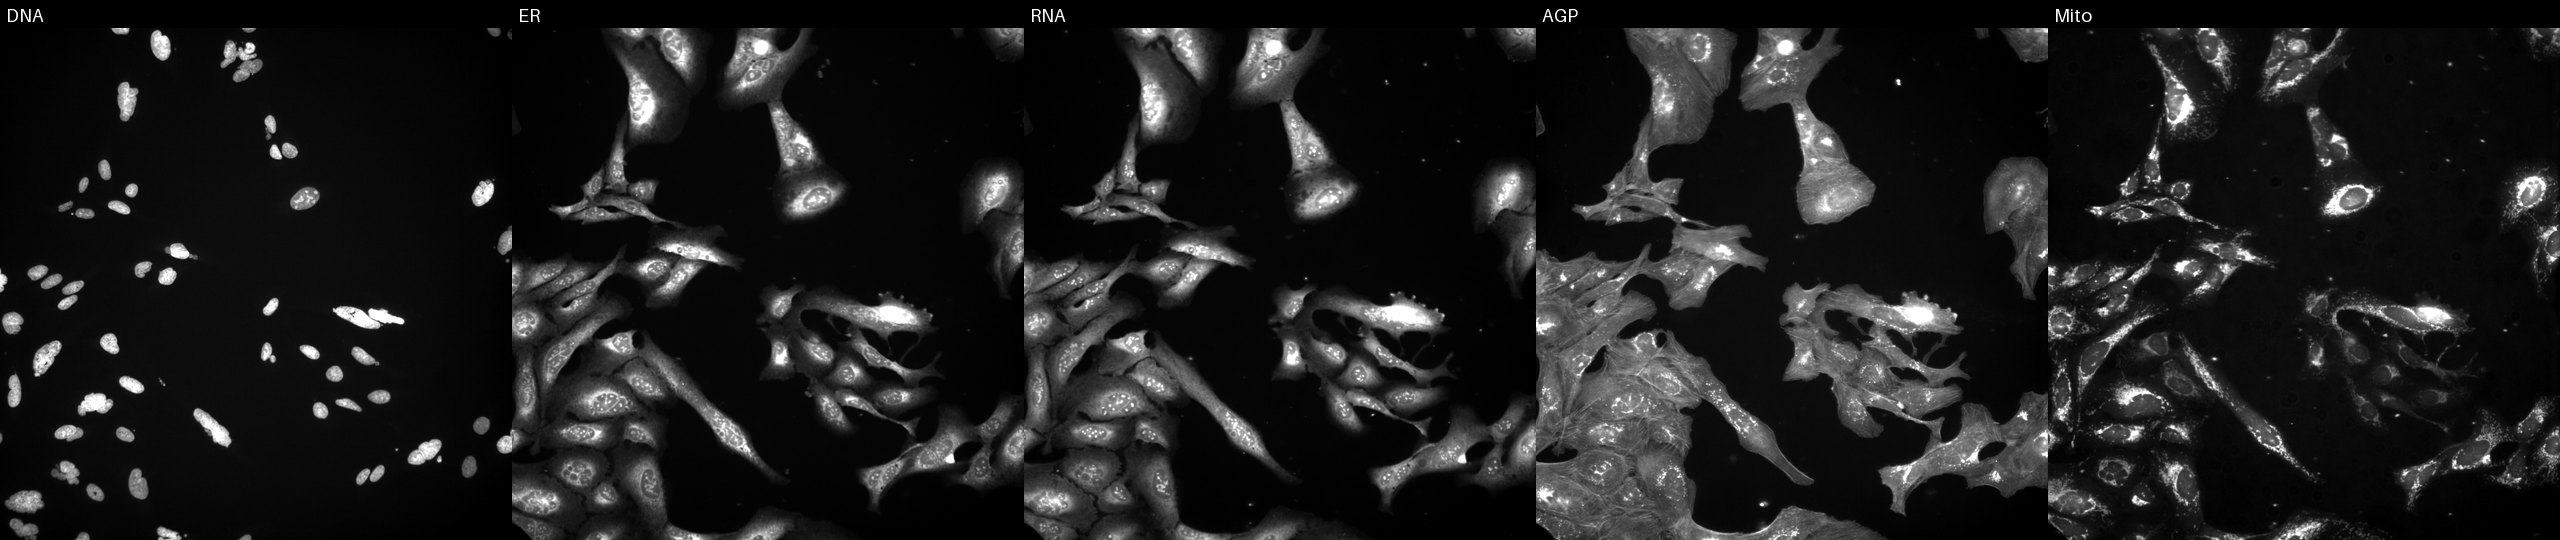
JUMP Cell Painting — TARGET2 plate. U2OS cells exposed to a small-molecule compound (JUMP id JCP2022_046462). From left to right: Hoechst 33342, concanavalin A, SYTO 14, phalloidin and WGA, MitoTracker.